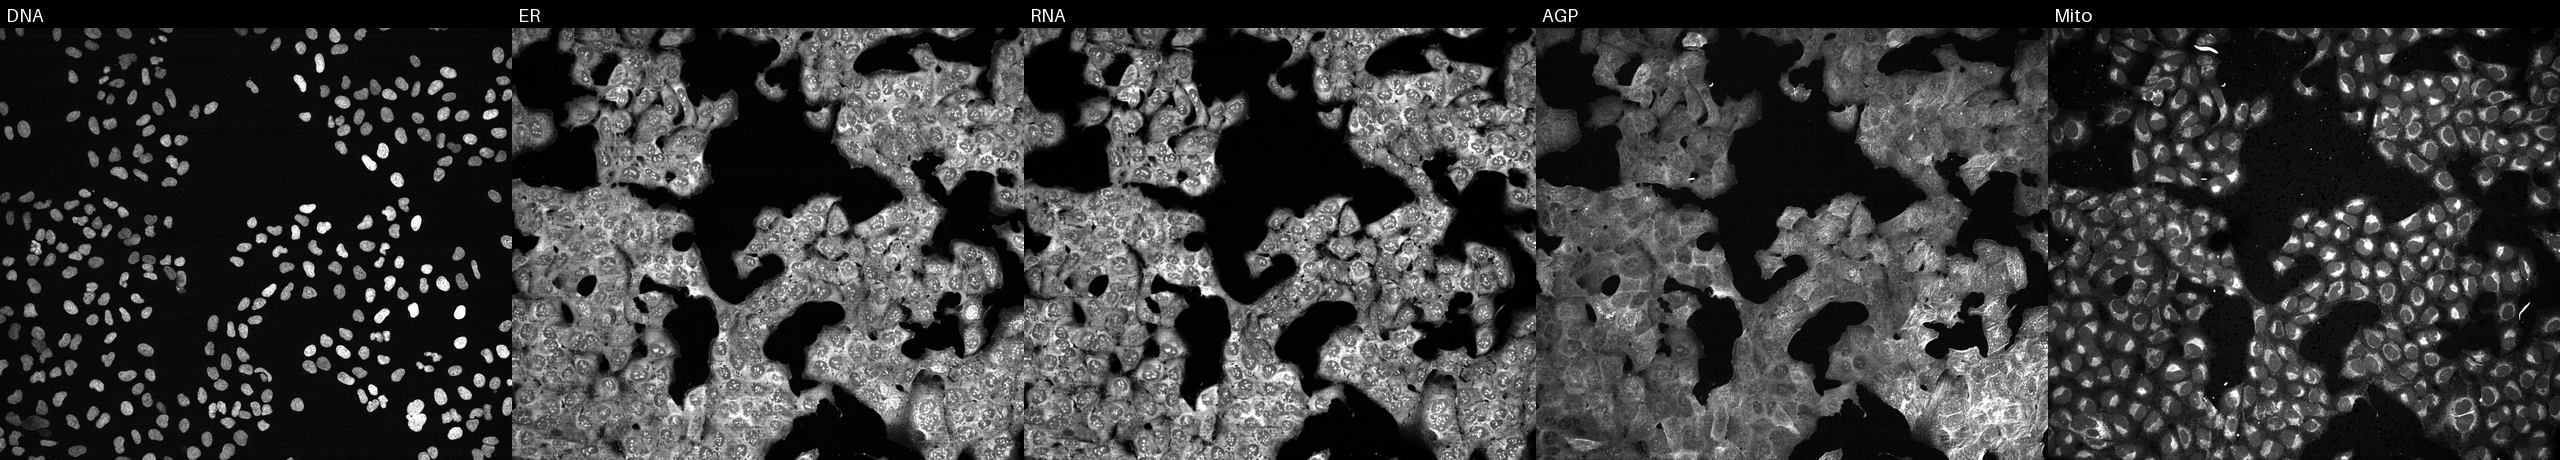
Five-channel Cell Painting image of U2OS cells treated with NVS-PAK1-1 (positive-control compound) (JUMP id JCP2022_064022). From left to right: Hoechst 33342, concanavalin A, SYTO 14, phalloidin and WGA, MitoTracker. Source 13, plate CP-CC9-R2-01, well O01.